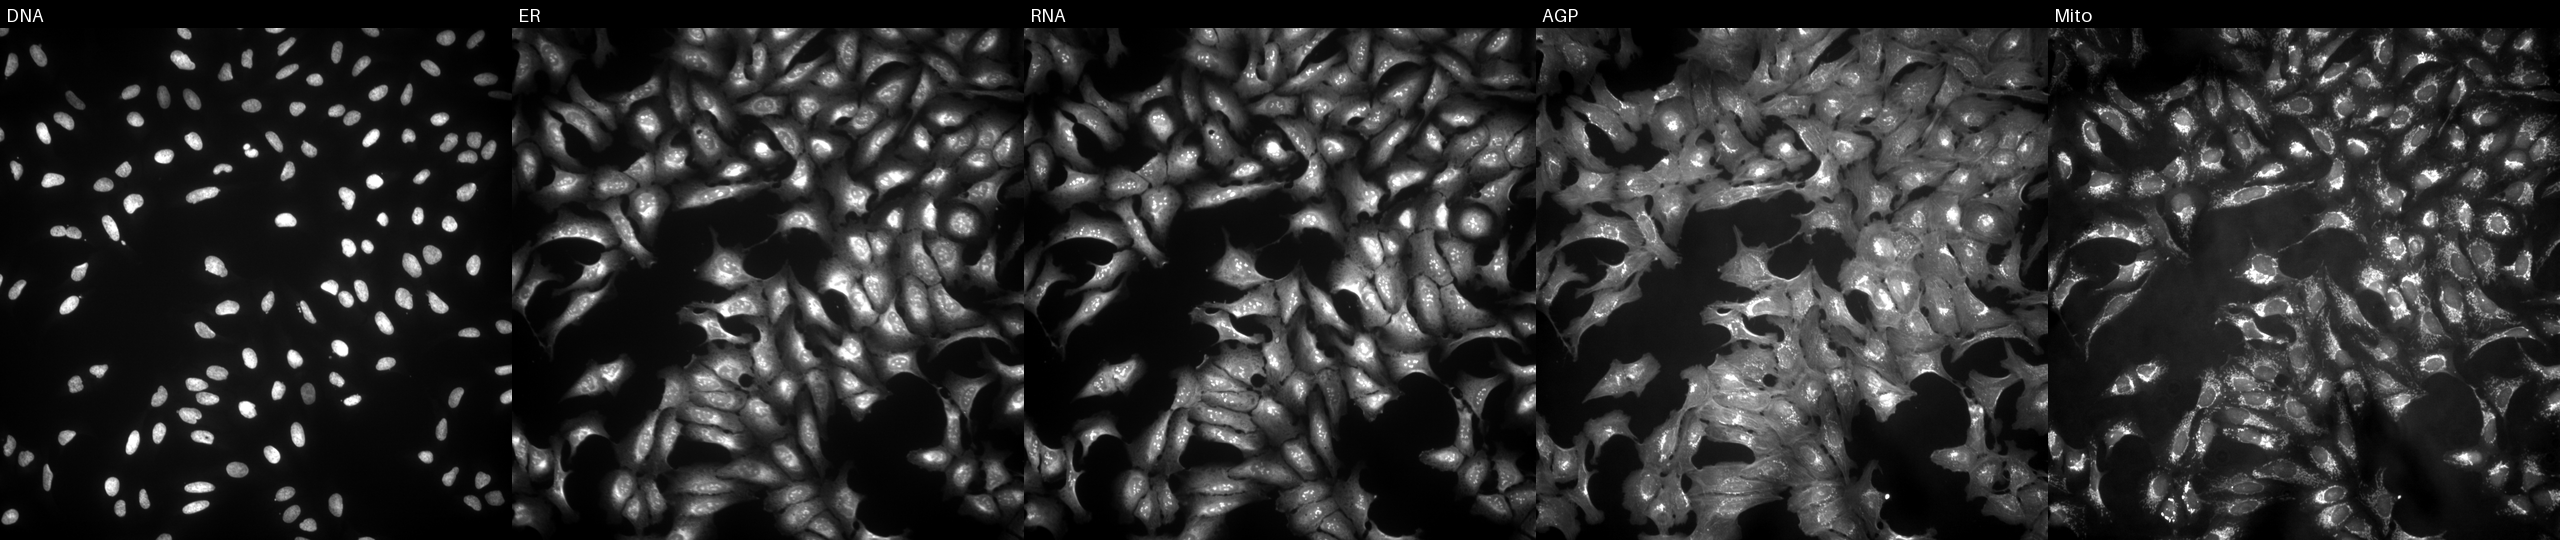
JUMP Cell Painting — ORF plate. U2OS cells transduced with an ORF construct for MCRS1. From left to right: Hoechst 33342, concanavalin A, SYTO 14, phalloidin and WGA, MitoTracker.